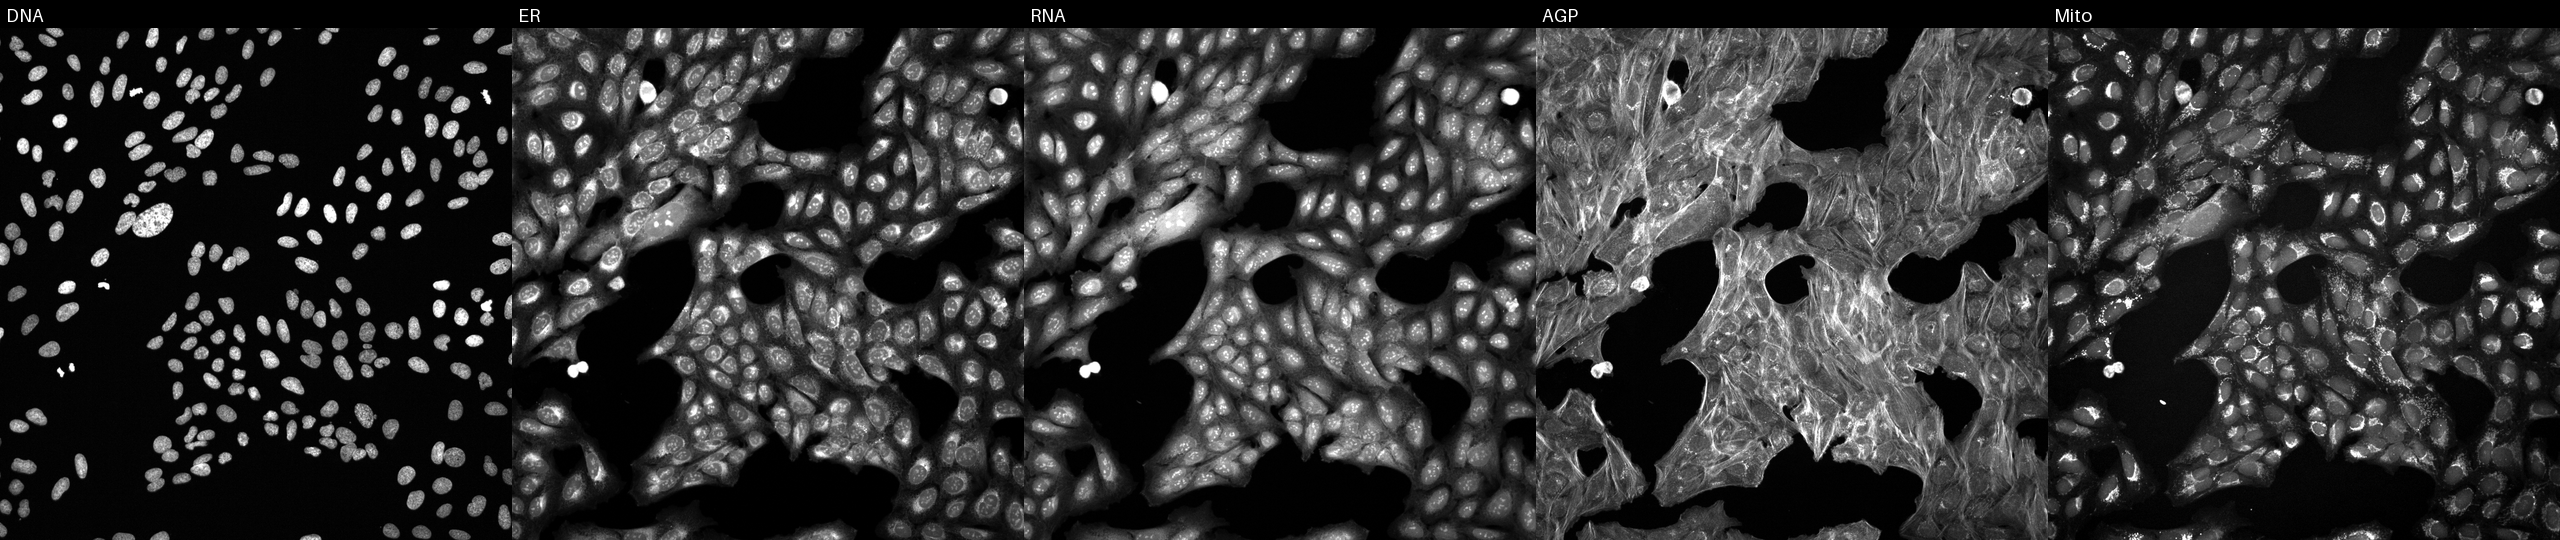
Channels (left→right): DNA (nuclei); ER (endoplasmic reticulum); RNA (nucleoli and cytoplasmic RNA); AGP (actin cytoskeleton, Golgi, and plasma membrane); Mito (mitochondria). U2OS osteosarcoma cells perturbed with a small-molecule compound [SMILES: CN(C)c1ccc(NC(=O)CC(C)(C)C)cc1CN(CC1CC1)C(=O)c1ccc(F)cc1] (JUMP id JCP2022_088126). Cell Painting assay, JUMP-CP dataset.